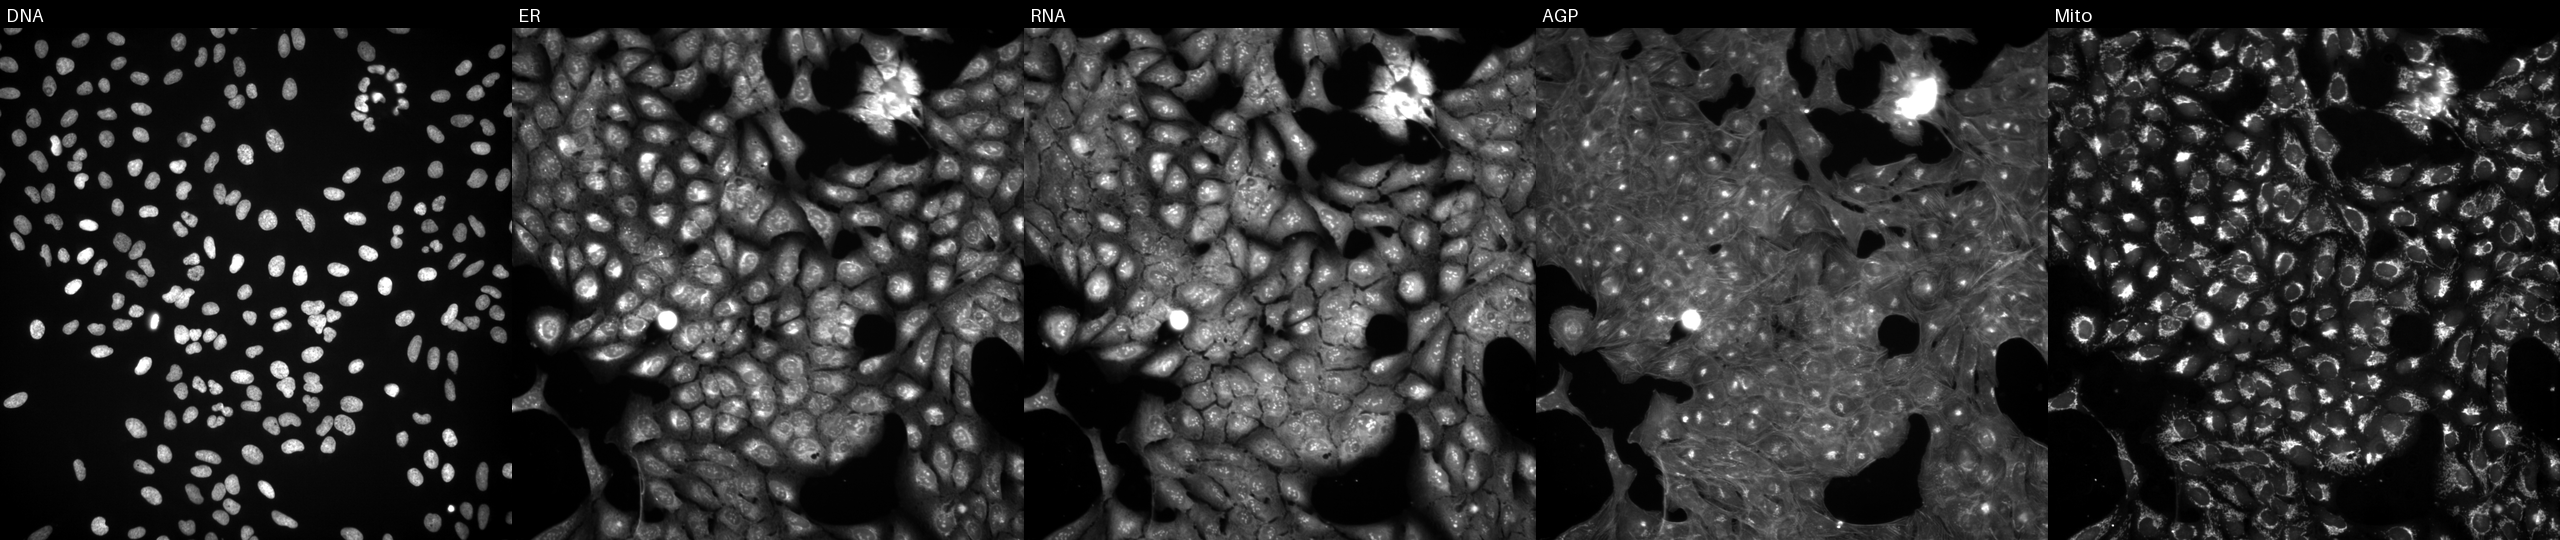
JUMP Cell Painting — COMPOUND plate. U2OS cells perturbed with a small-molecule compound. The five panels, left to right, show DNA (nuclei); ER (endoplasmic reticulum); RNA (nucleoli and cytoplasmic RNA); AGP (actin cytoskeleton, Golgi, and plasma membrane); Mito (mitochondria). Source 3, plate BR5867b3, well F15.